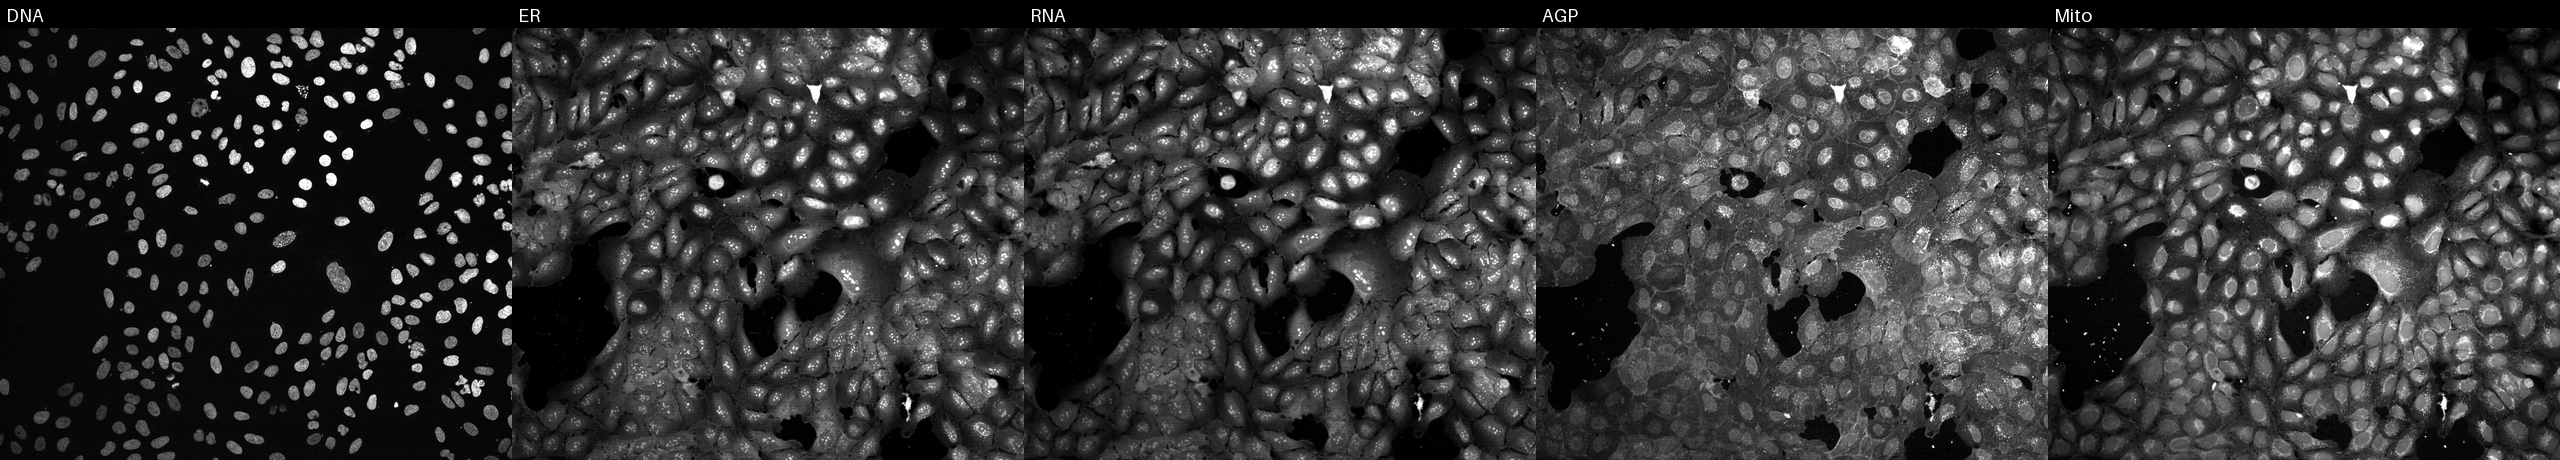
Five-channel Cell Painting image of U2OS cells CRISPR-edited to disrupt TNKS. The five panels, left to right, show DNA, ER, RNA, AGP, and Mito. Source 13, plate CP-CC9-R1-01, well A10.